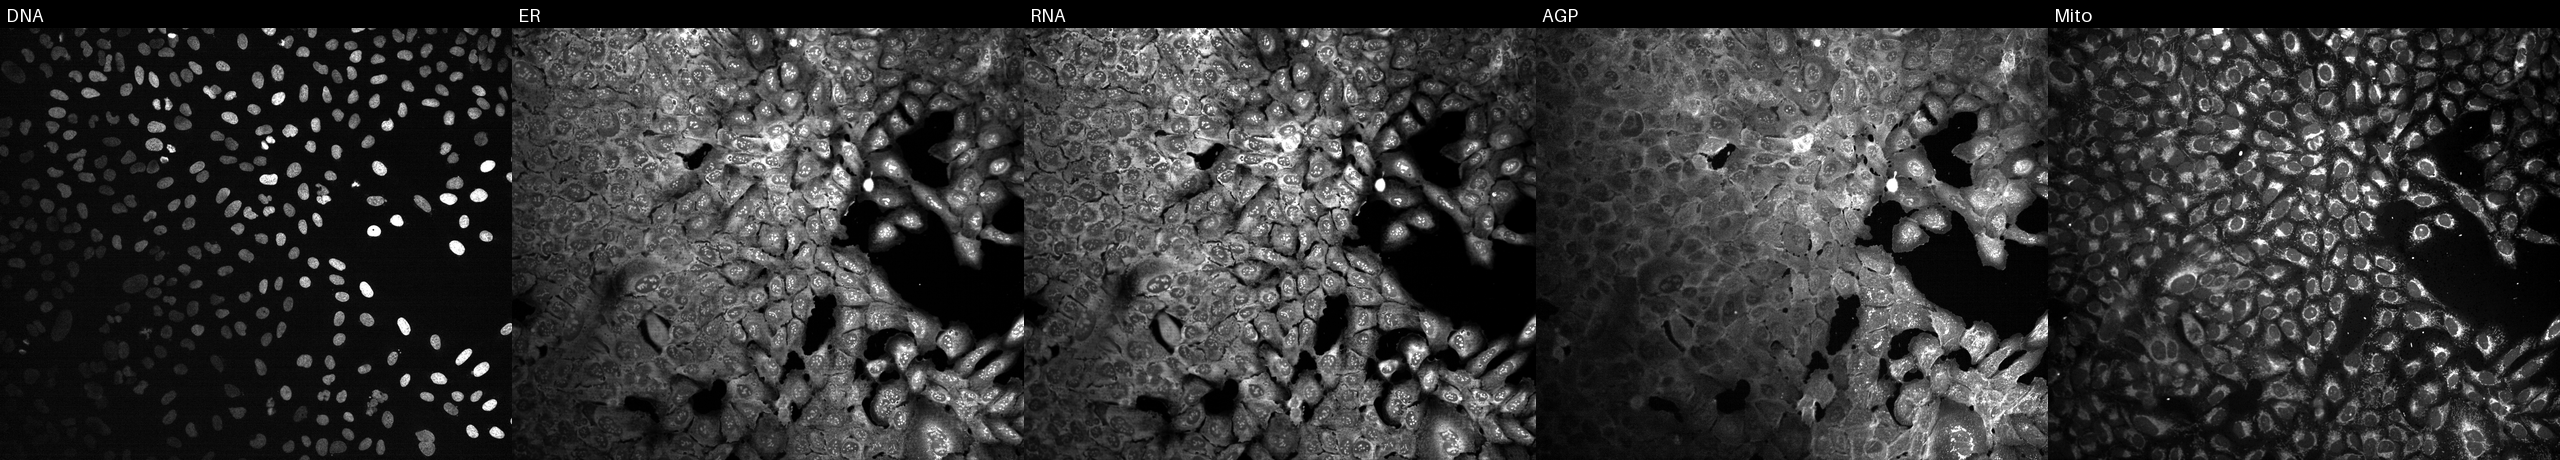
High-content fluorescence microscopy (Cell Painting). Cell line: U2OS. Perturbation: CRISPR-edited to disrupt ST13 (JUMP id JCP2022_806794). Panels show, left to right, Hoechst 33342, concanavalin A, SYTO 14, phalloidin and WGA, MitoTracker.